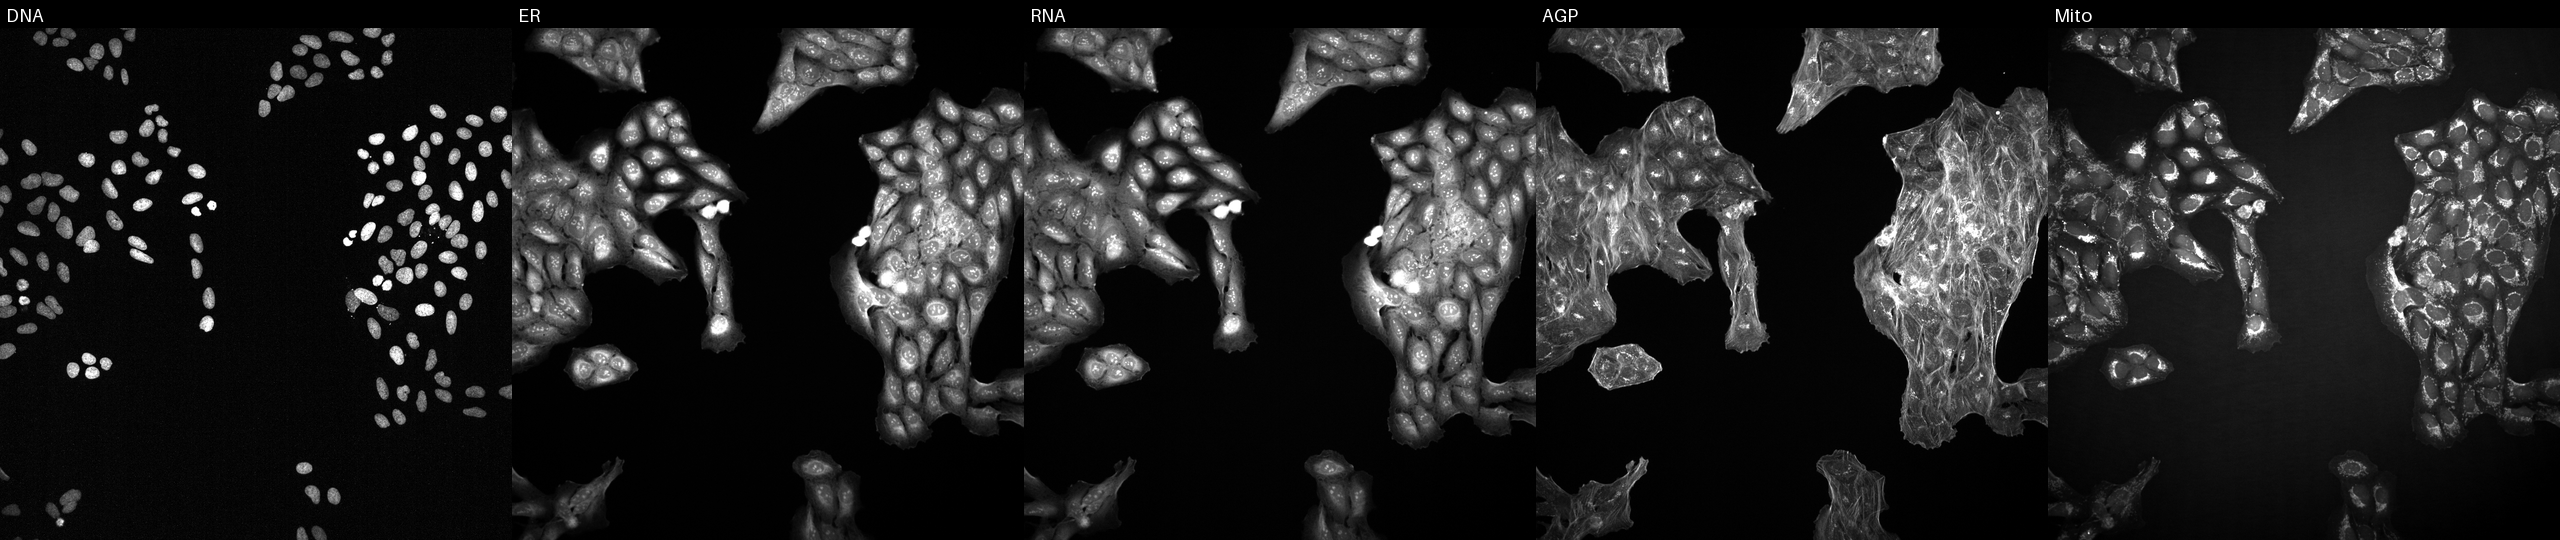
U2OS cells, Cell Painting assay, treated with a small-molecule compound [SMILES: CCOC(=O)Nc1ccc(=NCc2ccc(F)cc2)[nH]c1N]. The five panels, left to right, show DNA (nuclei); ER (endoplasmic reticulum); RNA (nucleoli and cytoplasmic RNA); AGP (actin cytoskeleton, Golgi, and plasma membrane); Mito (mitochondria). Each panel is percentile-stretched 16-bit fluorescence.